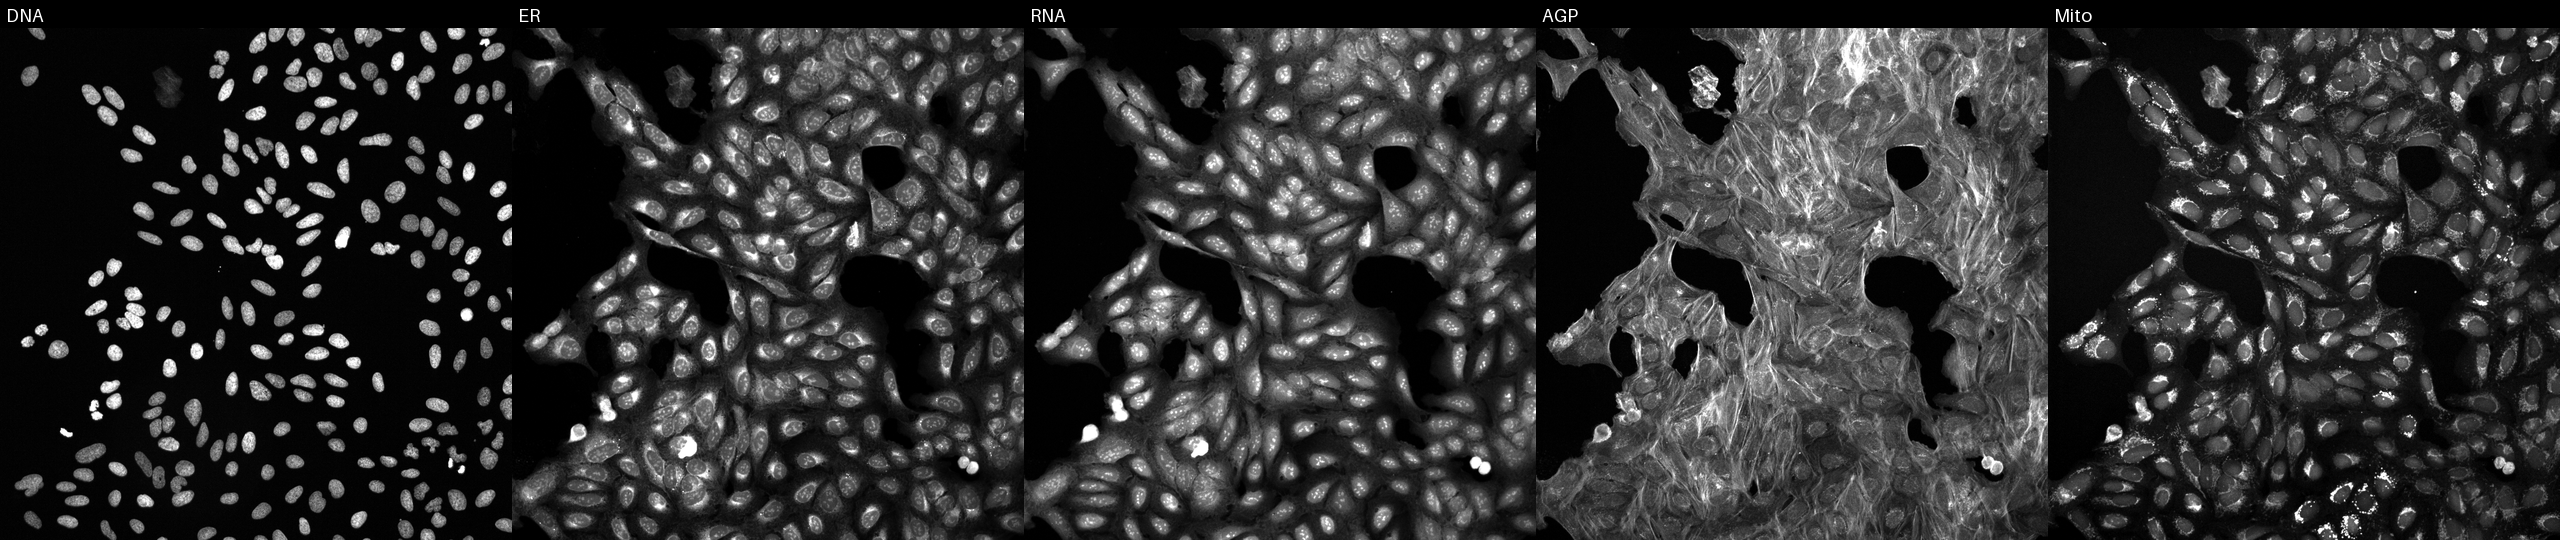
U2OS cells, Cell Painting assay, exposed to DMSO alone as a negative control. Channels (left→right): DNA, ER, RNA, AGP, and Mito. Each panel is percentile-stretched 16-bit fluorescence.